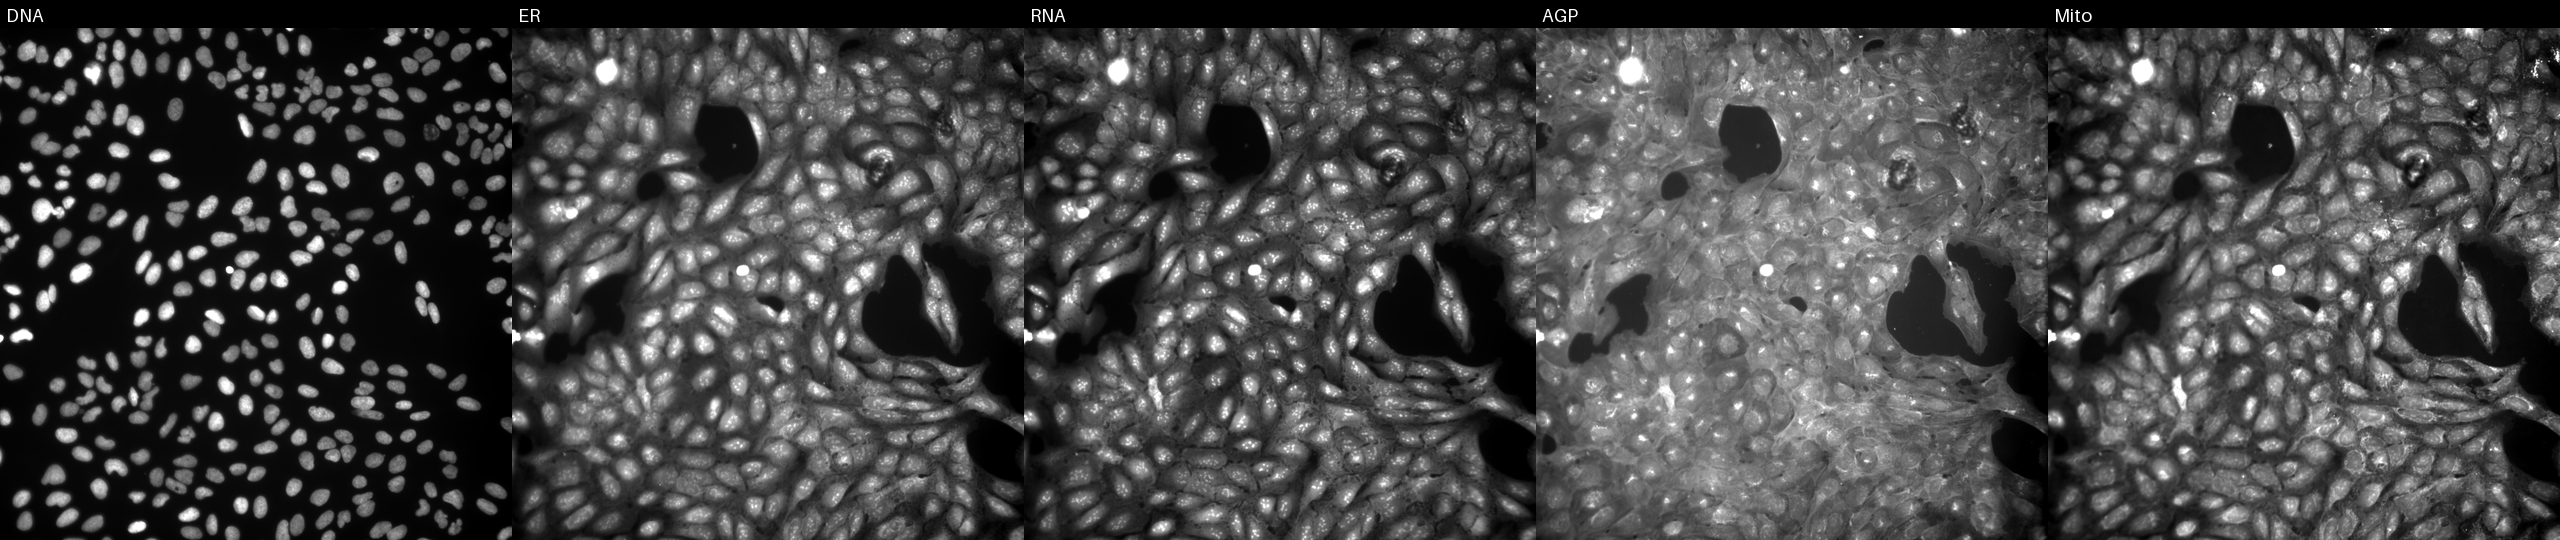
Channels (left→right): DNA (nuclei); ER (endoplasmic reticulum); RNA (nucleoli and cytoplasmic RNA); AGP (actin cytoskeleton, Golgi, and plasma membrane); Mito (mitochondria). U2OS osteosarcoma cells treated with a small-molecule compound (InChIKey FLGDHEPSPRNSKU-UHFFFAOYSA-N). Cell Painting assay, JUMP-CP dataset. Source 9, plate GR00003382, well A42.